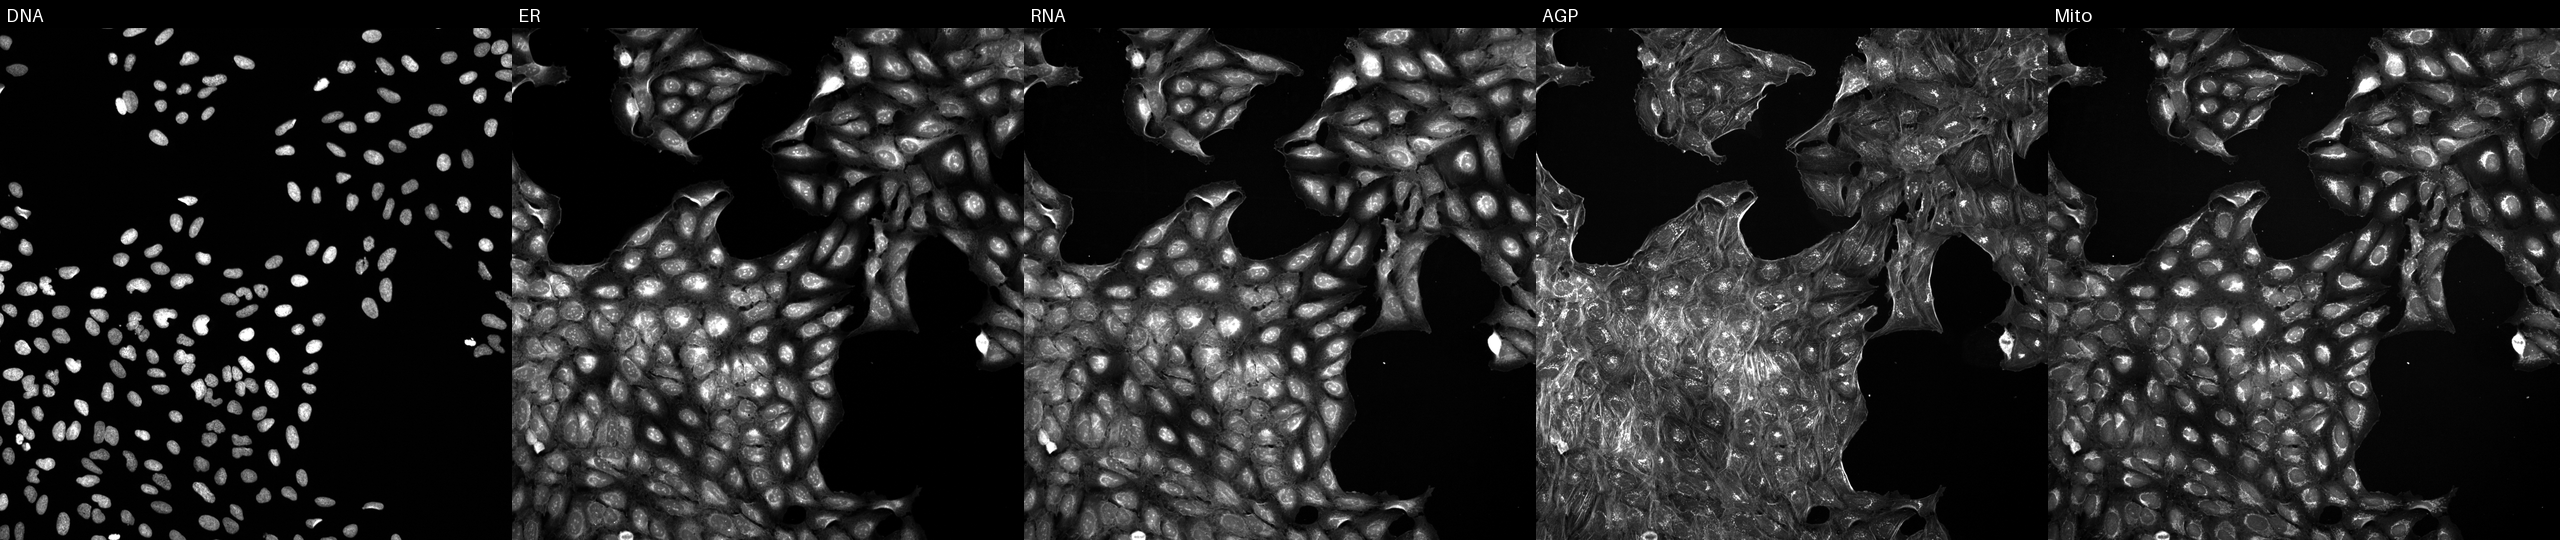
JUMP Cell Painting — COMPOUND plate. U2OS cells exposed to a small-molecule compound (JUMP id JCP2022_058195). From left to right: Hoechst 33342, concanavalin A, SYTO 14, phalloidin and WGA, MitoTracker.